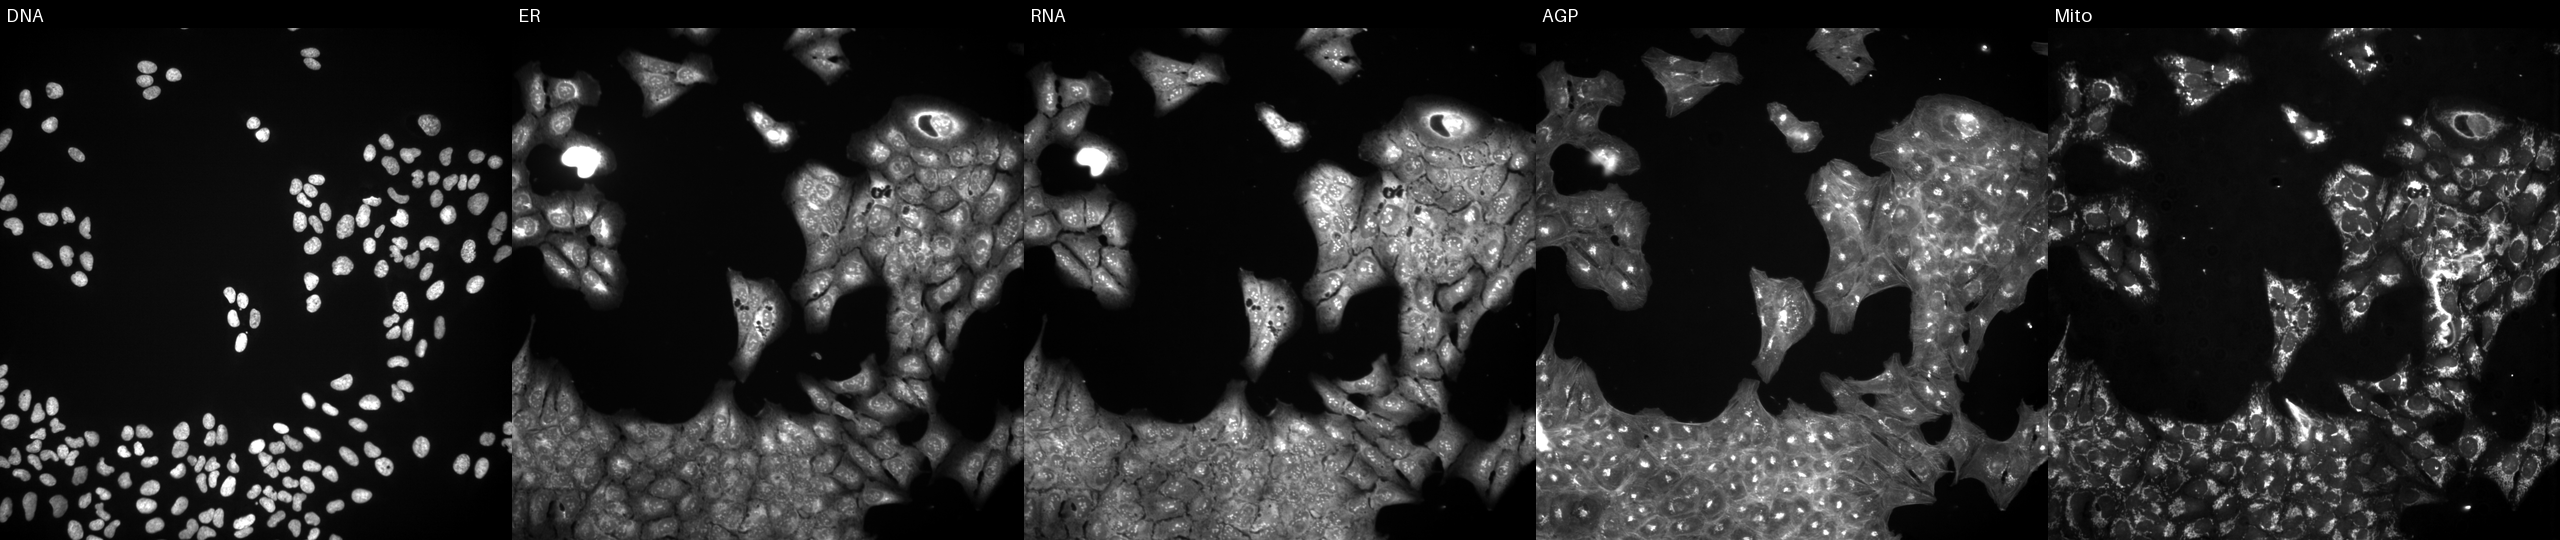
High-content fluorescence microscopy (Cell Painting). Cell line: U2OS. Perturbation: perturbed with a small-molecule compound (InChIKey QHKYPYXTTXKZST-UHFFFAOYSA-N). Channels (left→right): DNA, ER, RNA, AGP, and Mito.